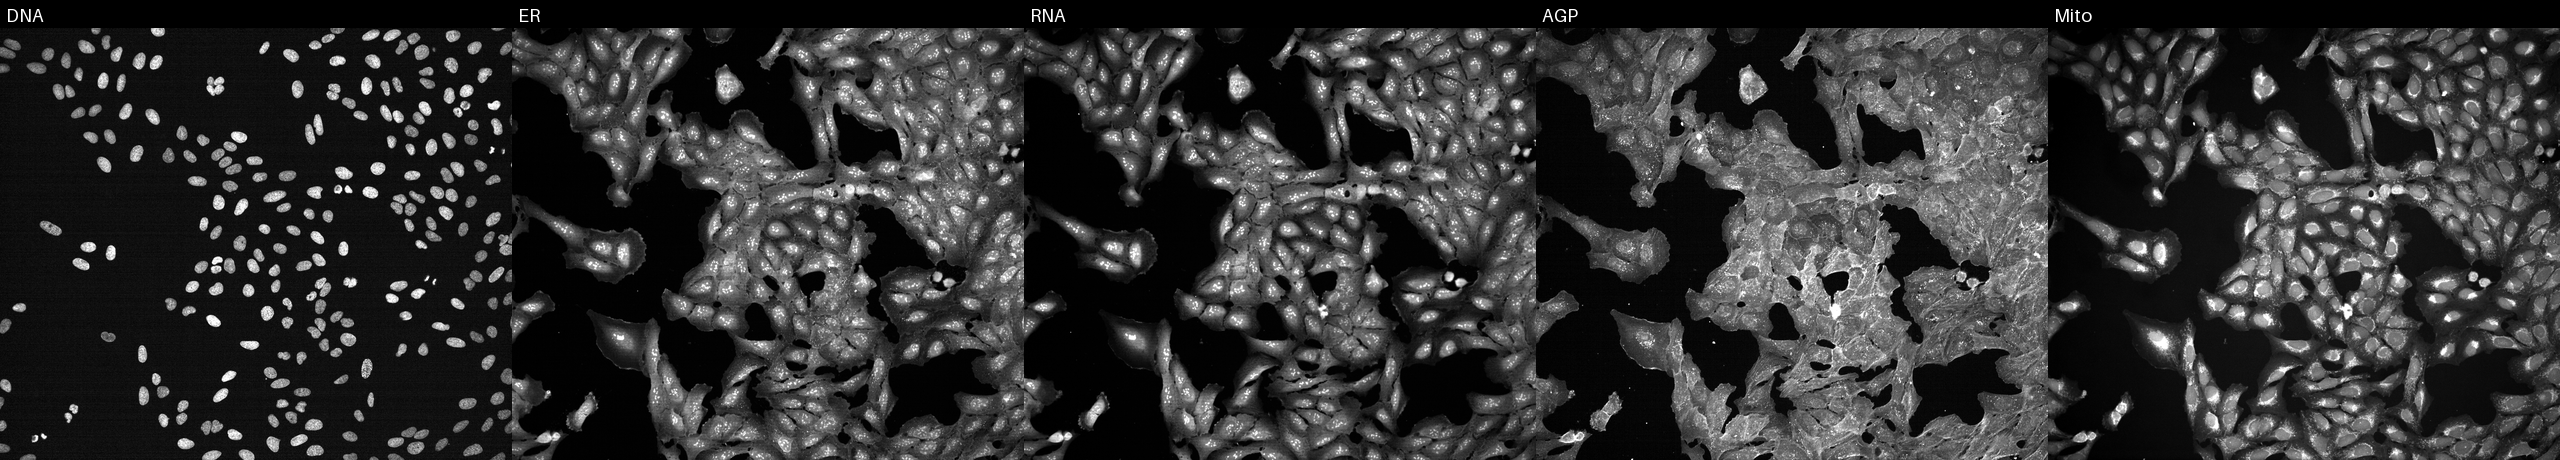
This image strip shows the five Cell Painting channels for a single field of U2OS cells perturbed with a small-molecule compound (InChIKey KFAKESMKRPNZTM-UHFFFAOYSA-N) (JUMP id JCP2022_044197). From left to right: Hoechst 33342, concanavalin A, SYTO 14, phalloidin and WGA, MitoTracker. Source 7, plate CP2-SC1-25, well C23.